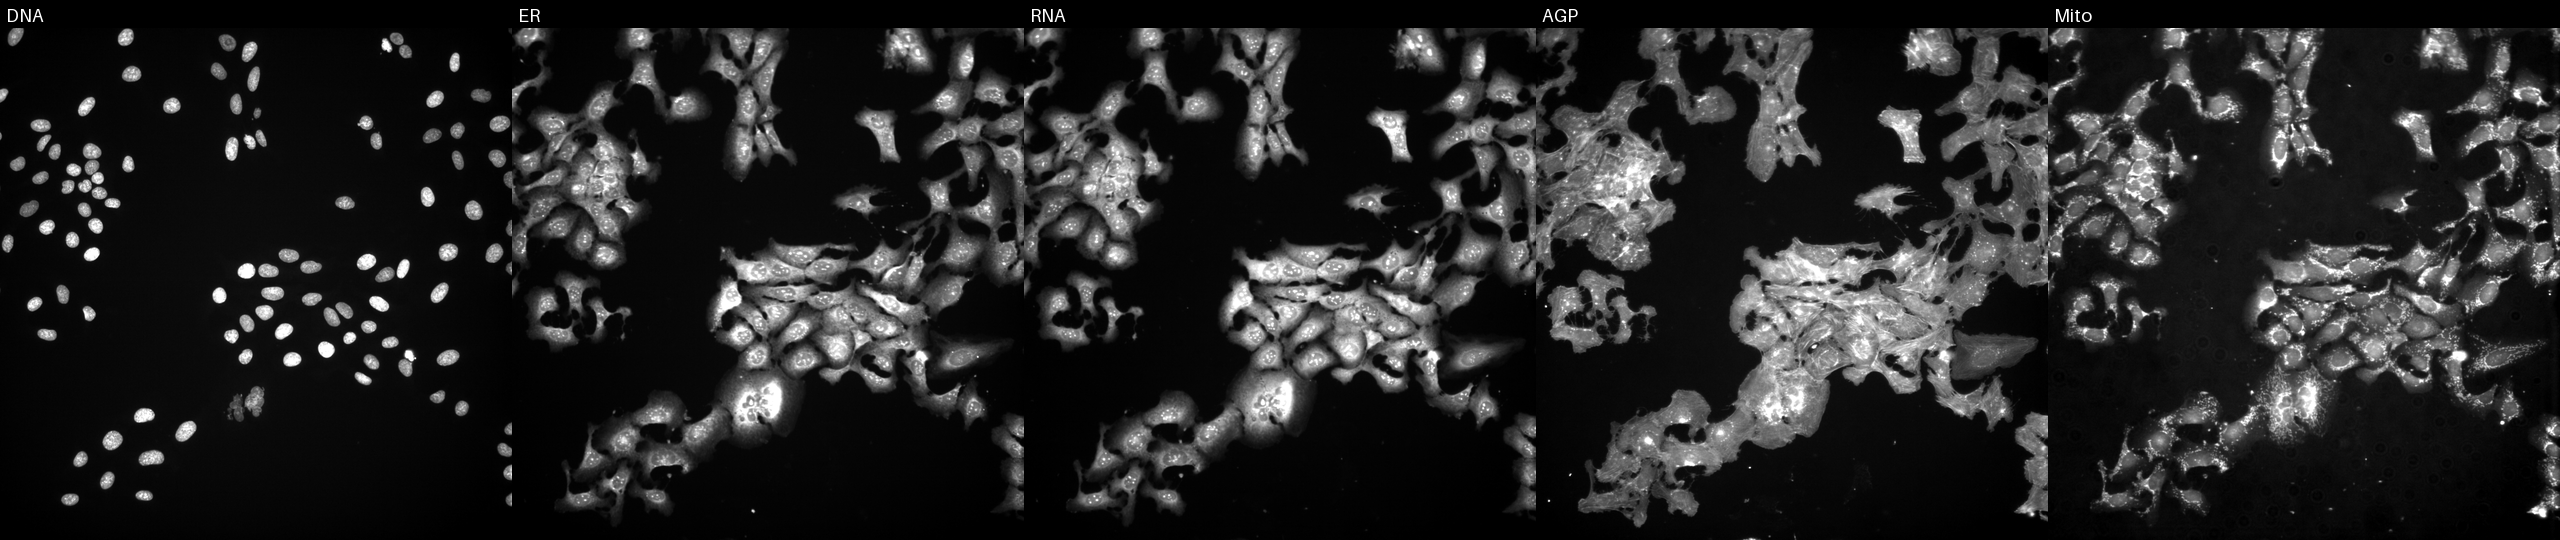
U2OS cells, Cell Painting assay, treated with FK-866 (positive-control compound). Panels show, left to right, Hoechst 33342, concanavalin A, SYTO 14, phalloidin and WGA, MitoTracker. Each panel is percentile-stretched 16-bit fluorescence. Source 3, plate JCPQC052, well D19.